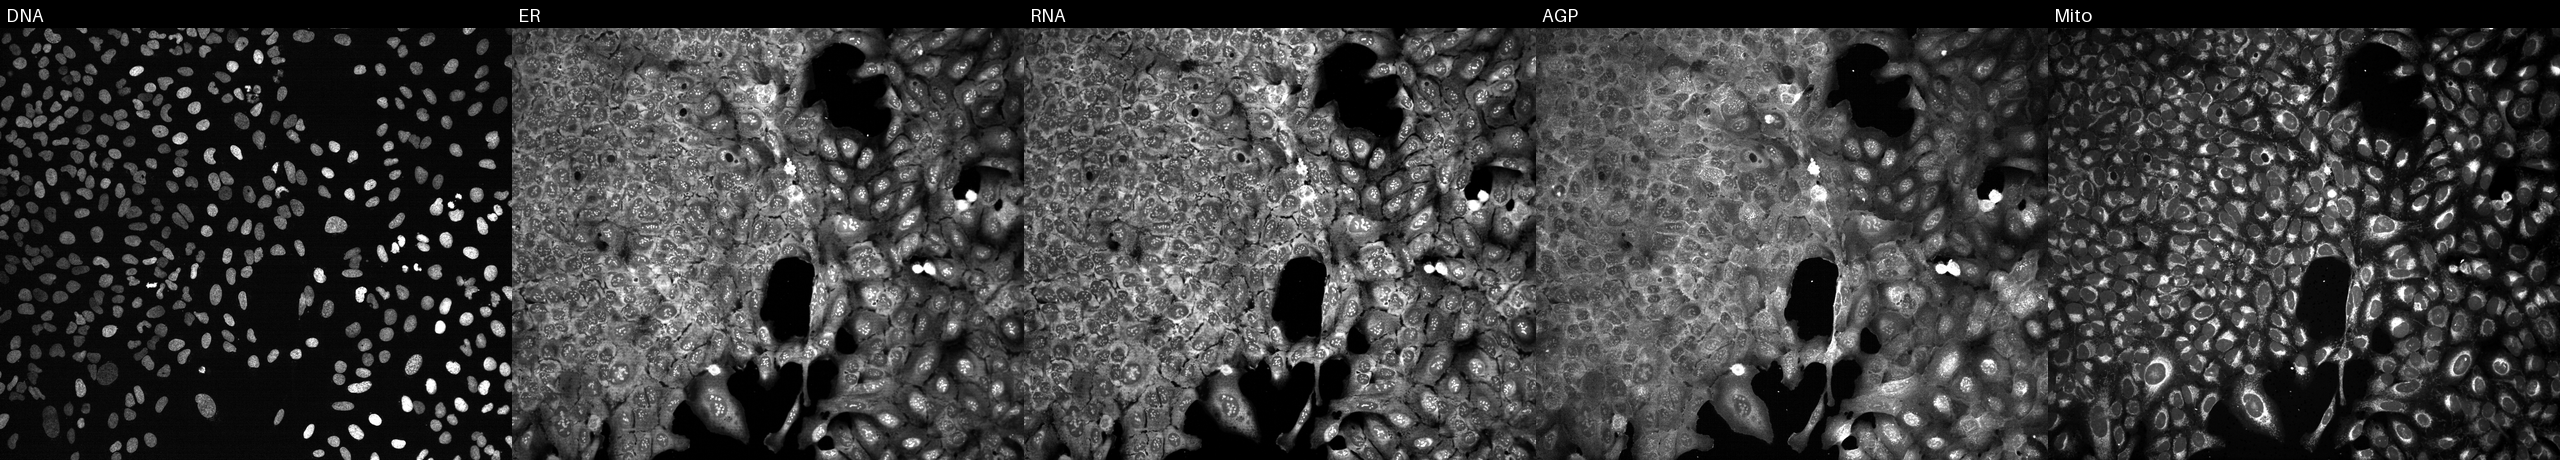
This image strip shows the five Cell Painting channels for a single field of U2OS cells CRISPR-edited to disrupt SULF2. The five panels, left to right, show DNA (nuclei); ER (endoplasmic reticulum); RNA (nucleoli and cytoplasmic RNA); AGP (actin cytoskeleton, Golgi, and plasma membrane); Mito (mitochondria).